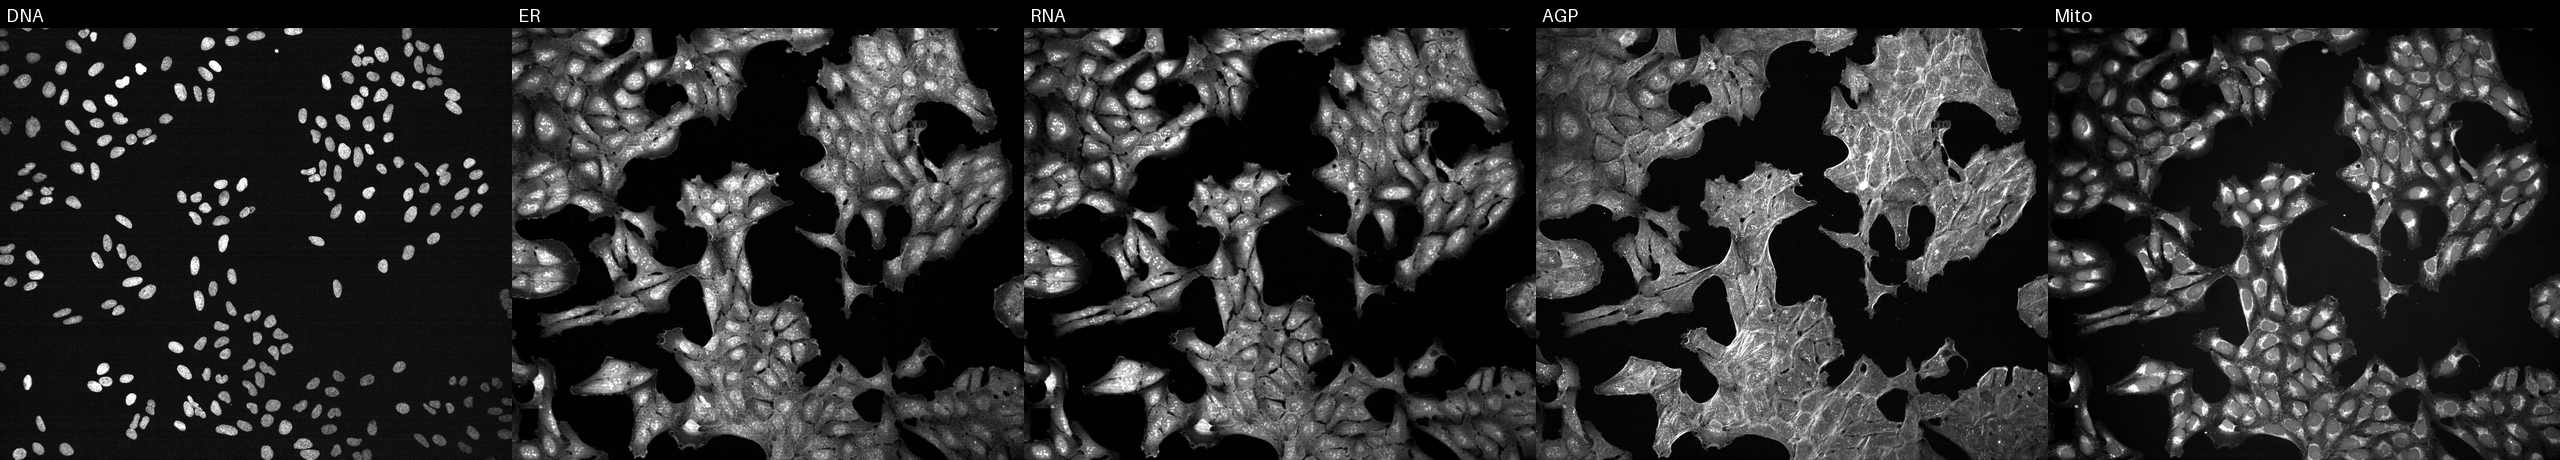
Five-channel Cell Painting image of U2OS cells exposed to a small-molecule compound. The five panels, left to right, show Hoechst 33342, concanavalin A, SYTO 14, phalloidin and WGA, MitoTracker.